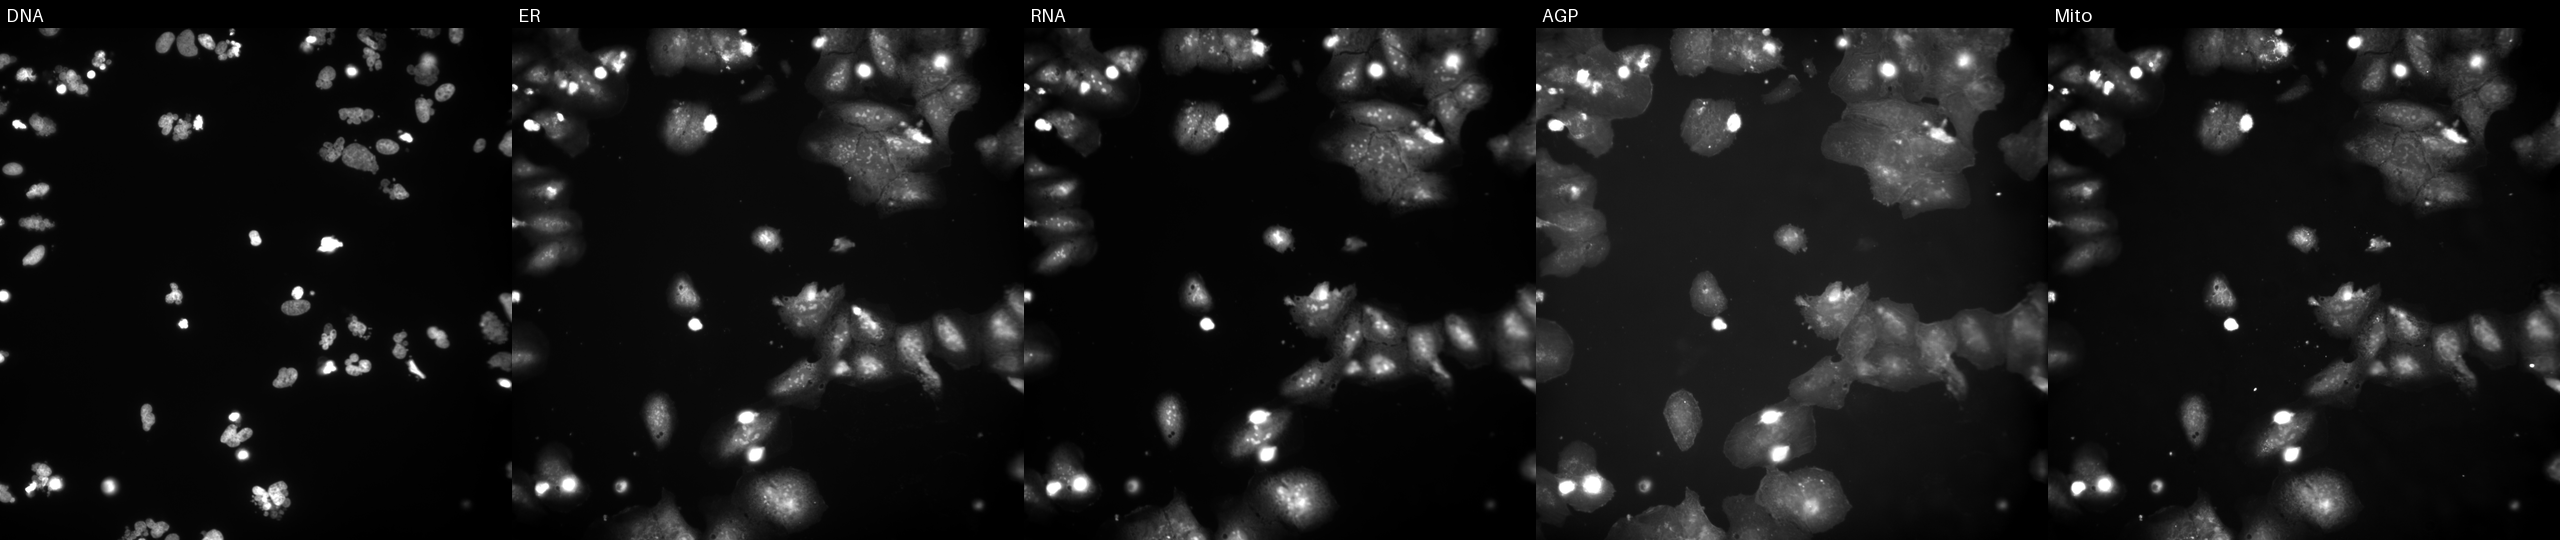
This image strip shows the five Cell Painting channels for a single field of U2OS cells perturbed with a small-molecule compound (InChIKey YCCXTSVGUONJBN-UHFFFAOYSA-N) (JUMP id JCP2022_107523). Channels (left→right): DNA, ER, RNA, AGP, and Mito. Source 9, plate GR00003381, well L45.